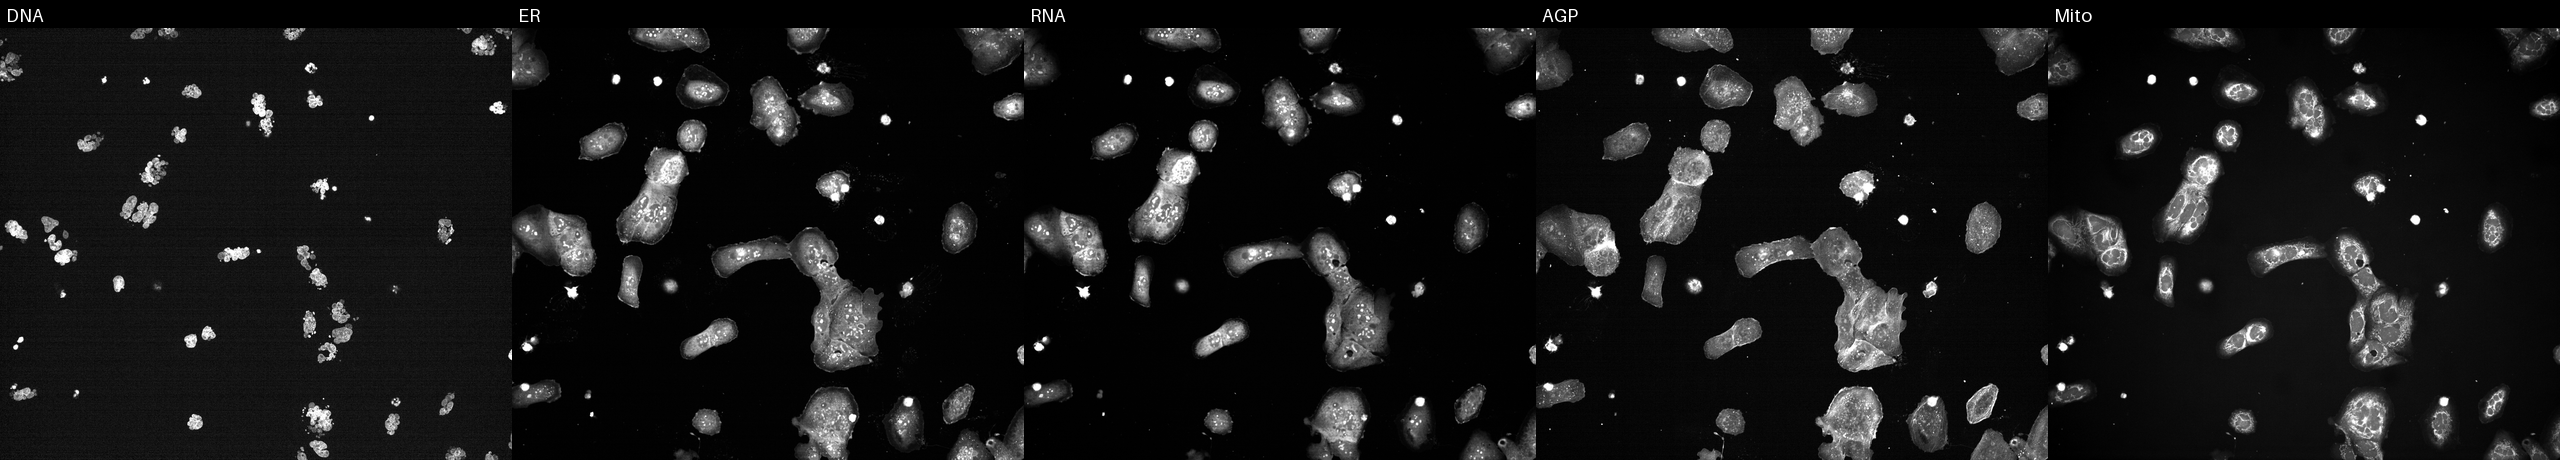
This image strip shows the five Cell Painting channels for a single field of U2OS cells exposed to a small-molecule compound (InChIKey QXRSDHAAWVKZLJ-UHFFFAOYSA-N) [SMILES: CC(=Cc1csc(C)n1)C1CC2OC2(C)CCCC(C)C(O)C(C)C(=O)C(C)(C)C(O)CC(=O)O1] (JUMP id JCP2022_076573). Panels show, left to right, DNA (nuclei); ER (endoplasmic reticulum); RNA (nucleoli and cytoplasmic RNA); AGP (actin cytoskeleton, Golgi, and plasma membrane); Mito (mitochondria). Source 7, plate CP3-SC1-25, well D10.